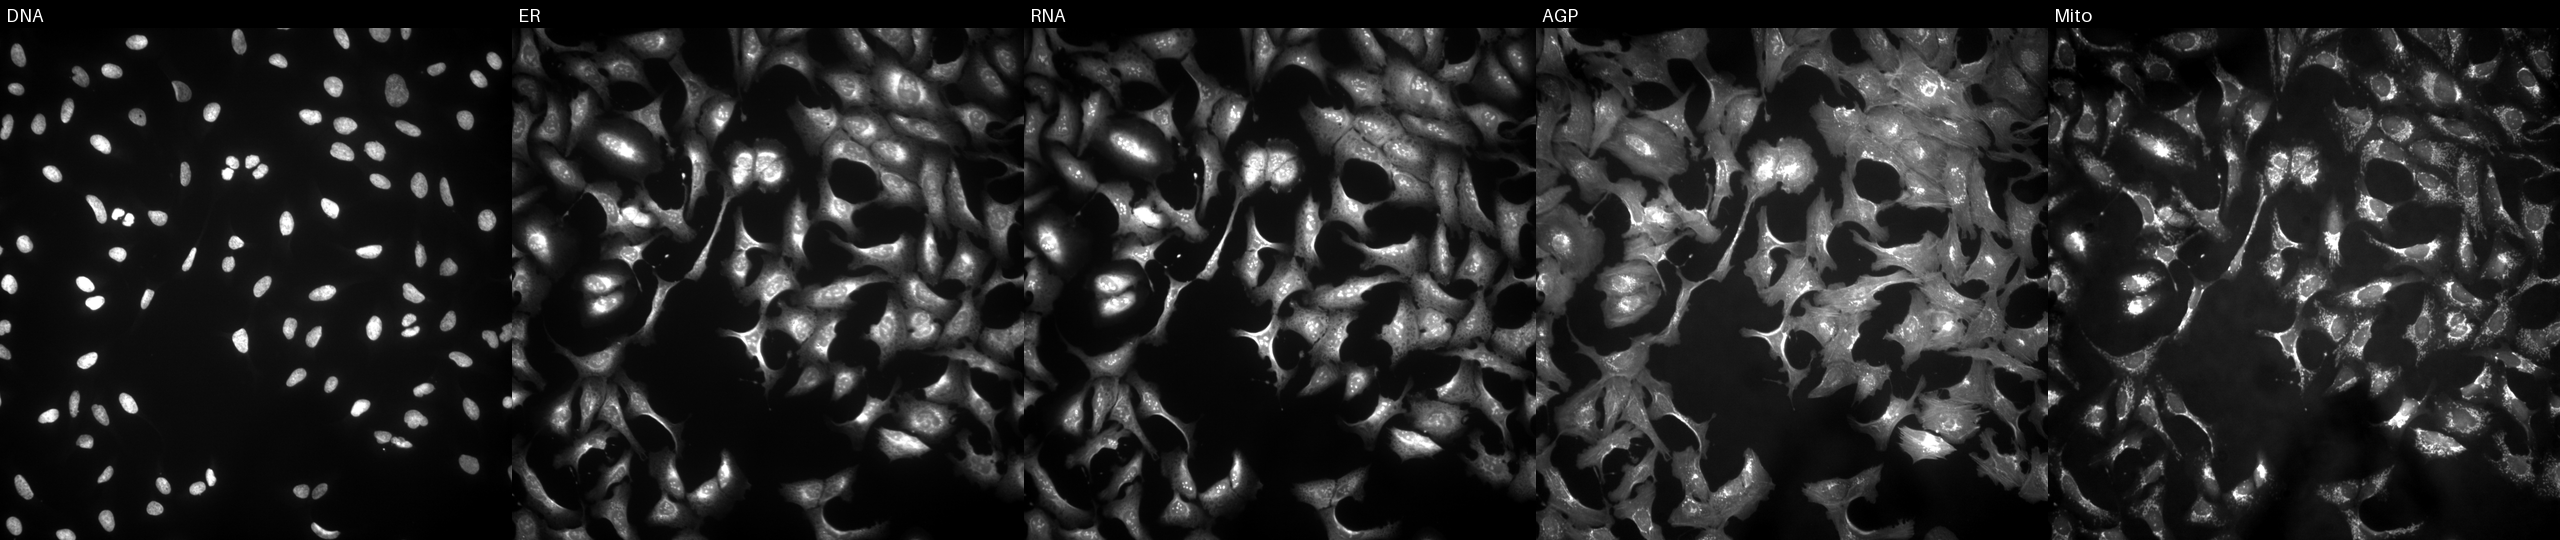
Five-channel Cell Painting image of U2OS cells overexpressing ARRDC3 via ORF transduction (JUMP id JCP2022_903600). Panels show, left to right, Hoechst 33342, concanavalin A, SYTO 14, phalloidin and WGA, MitoTracker.